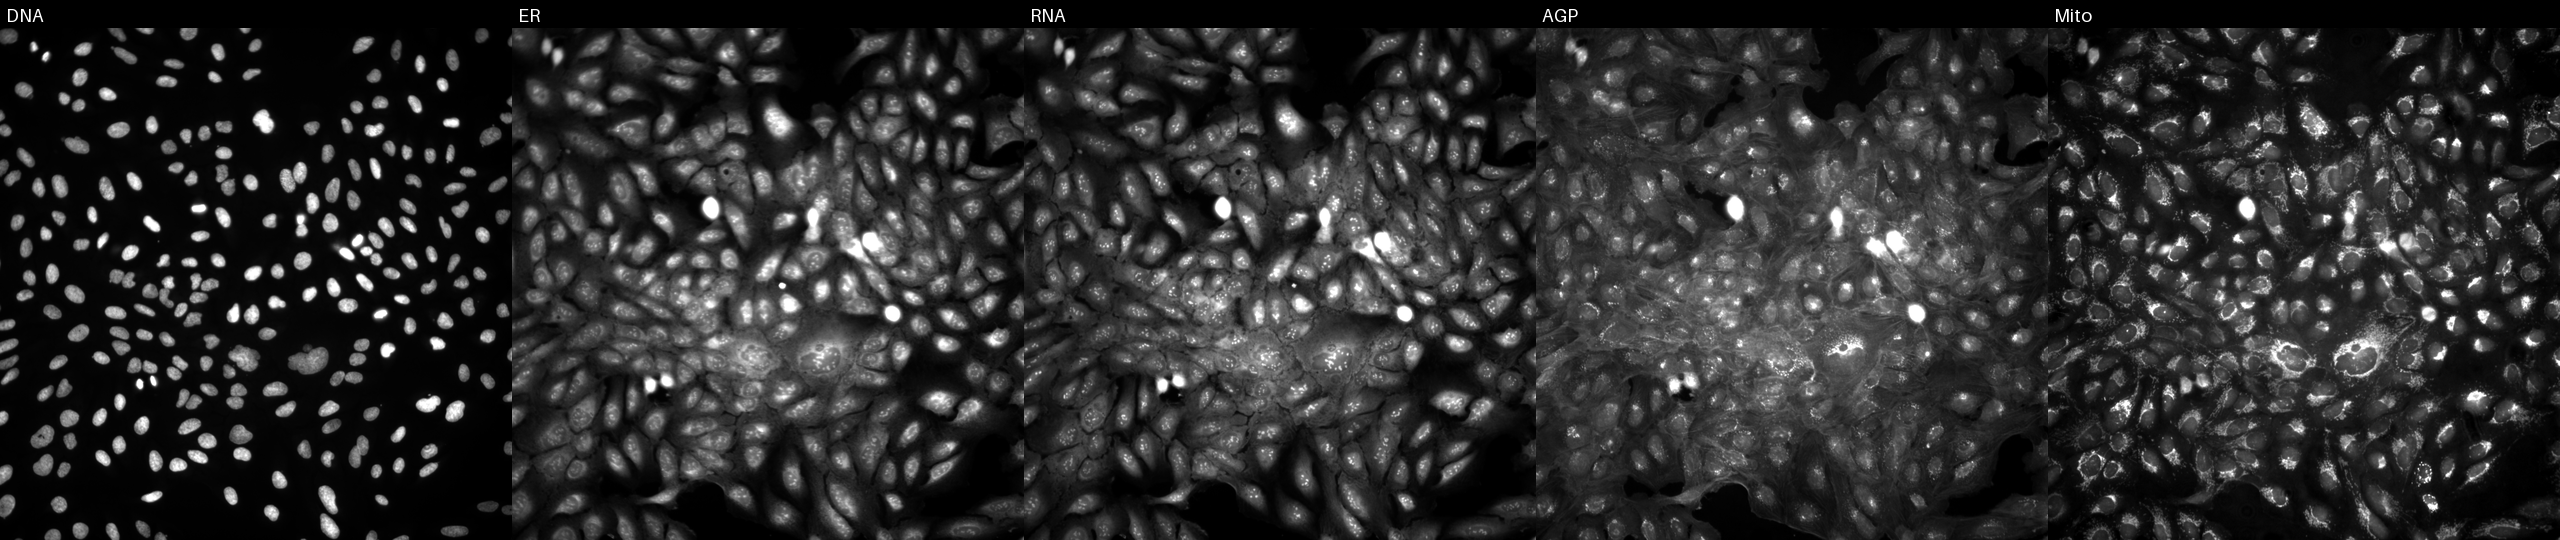
This image strip shows the five Cell Painting channels for a single field of U2OS cells untreated (empty-well control). Channels (left→right): DNA, ER, RNA, AGP, and Mito.